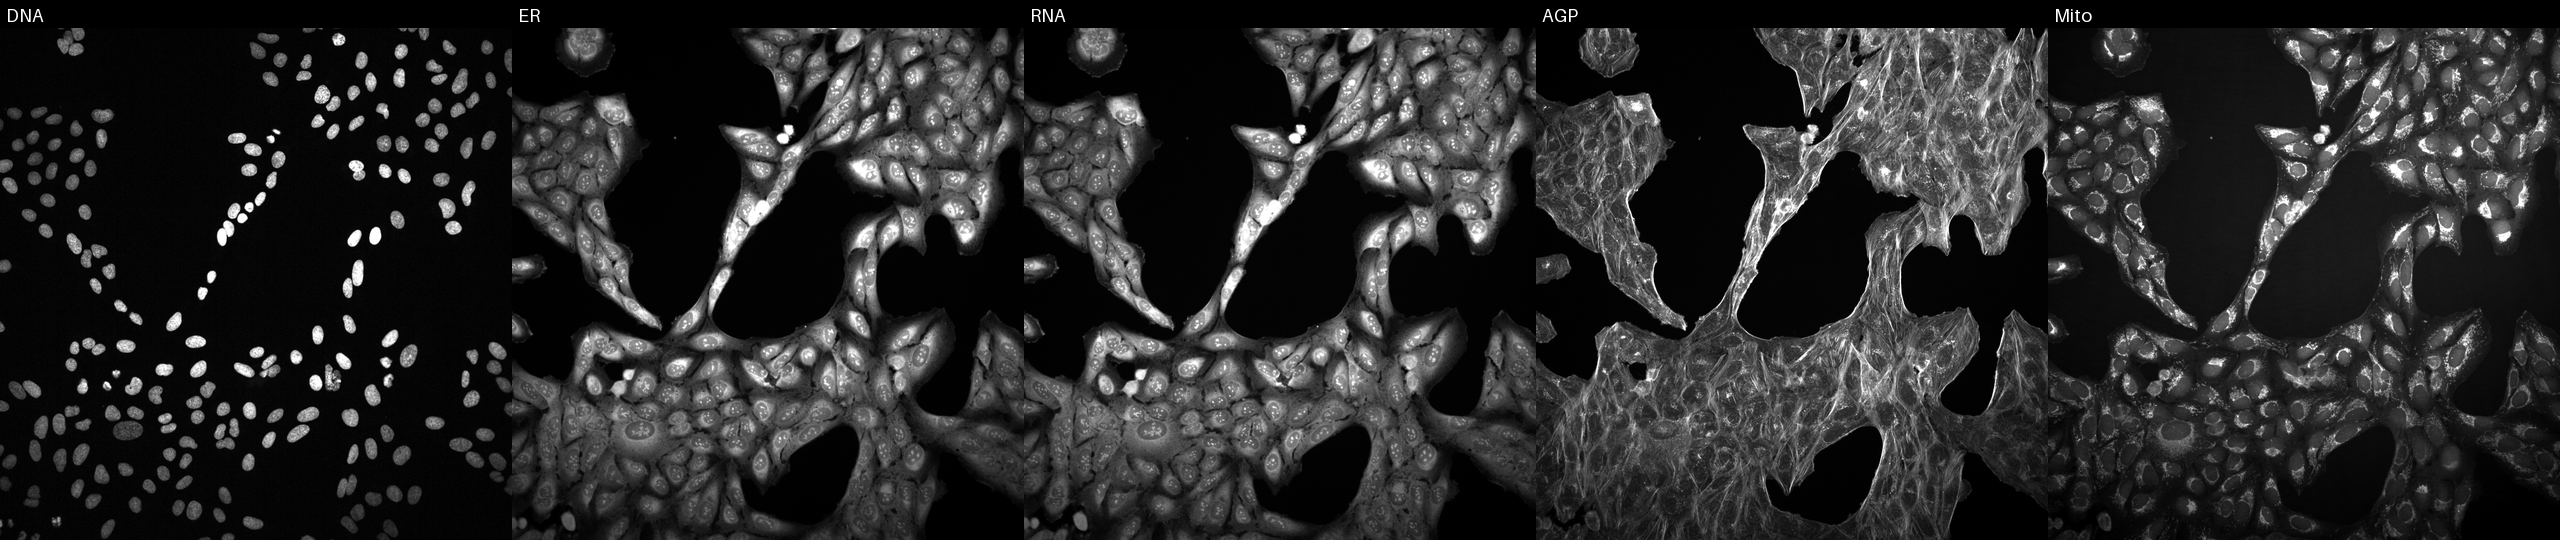
Panels show, left to right, Hoechst 33342, concanavalin A, SYTO 14, phalloidin and WGA, MitoTracker. U2OS osteosarcoma cells exposed to a small-molecule compound. Cell Painting assay, JUMP-CP dataset.